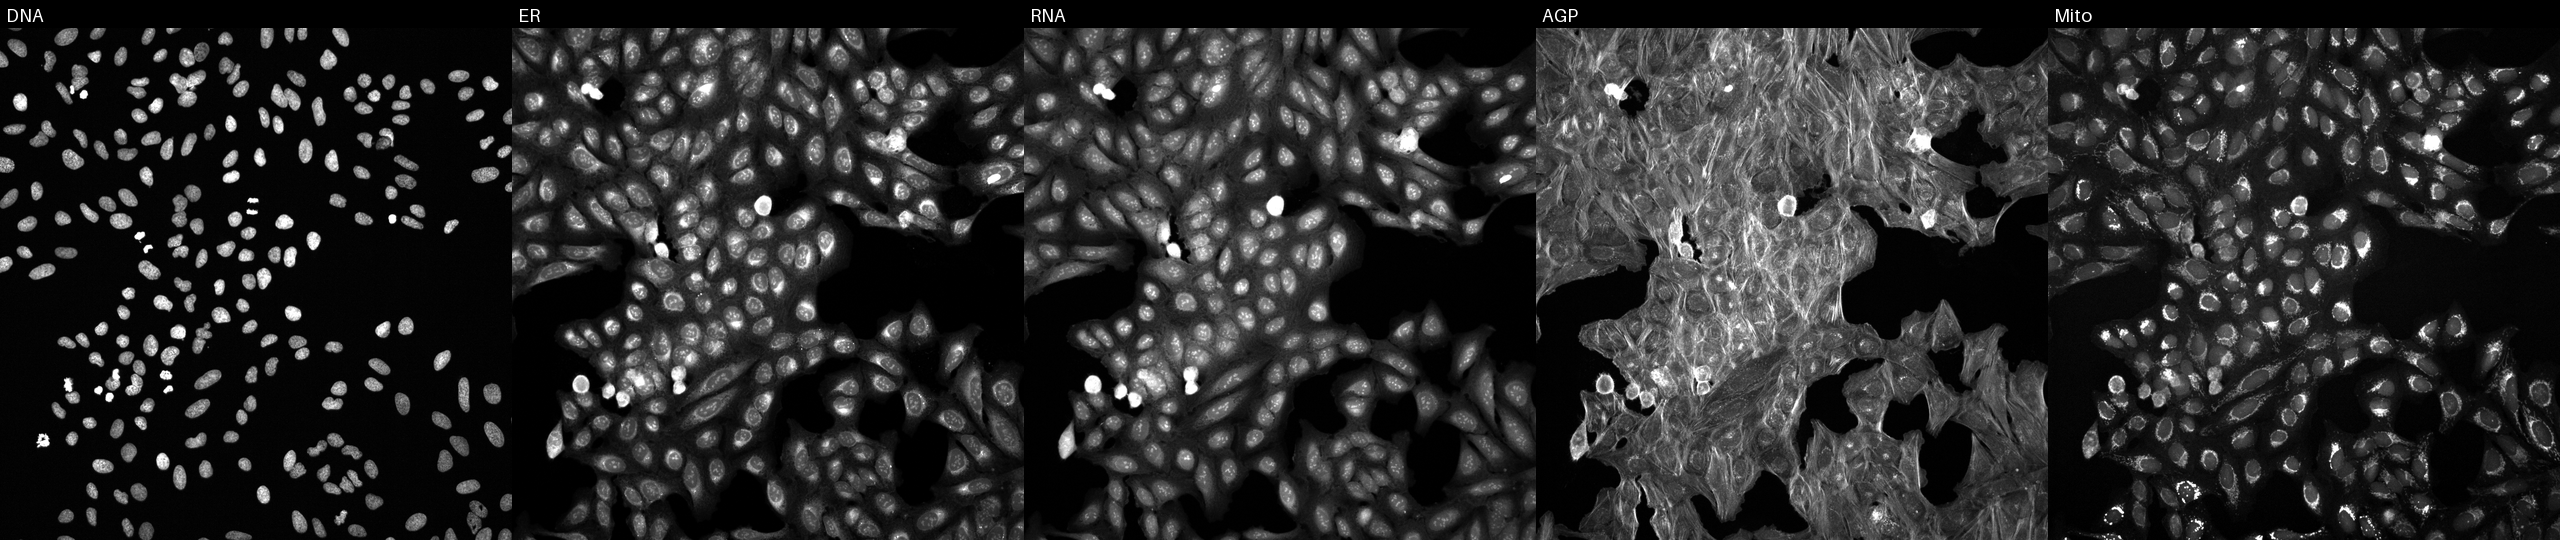
High-content fluorescence microscopy (Cell Painting). Cell line: U2OS. Perturbation: treated with a small-molecule compound (JUMP id JCP2022_042690). From left to right: DNA (nuclei); ER (endoplasmic reticulum); RNA (nucleoli and cytoplasmic RNA); AGP (actin cytoskeleton, Golgi, and plasma membrane); Mito (mitochondria).